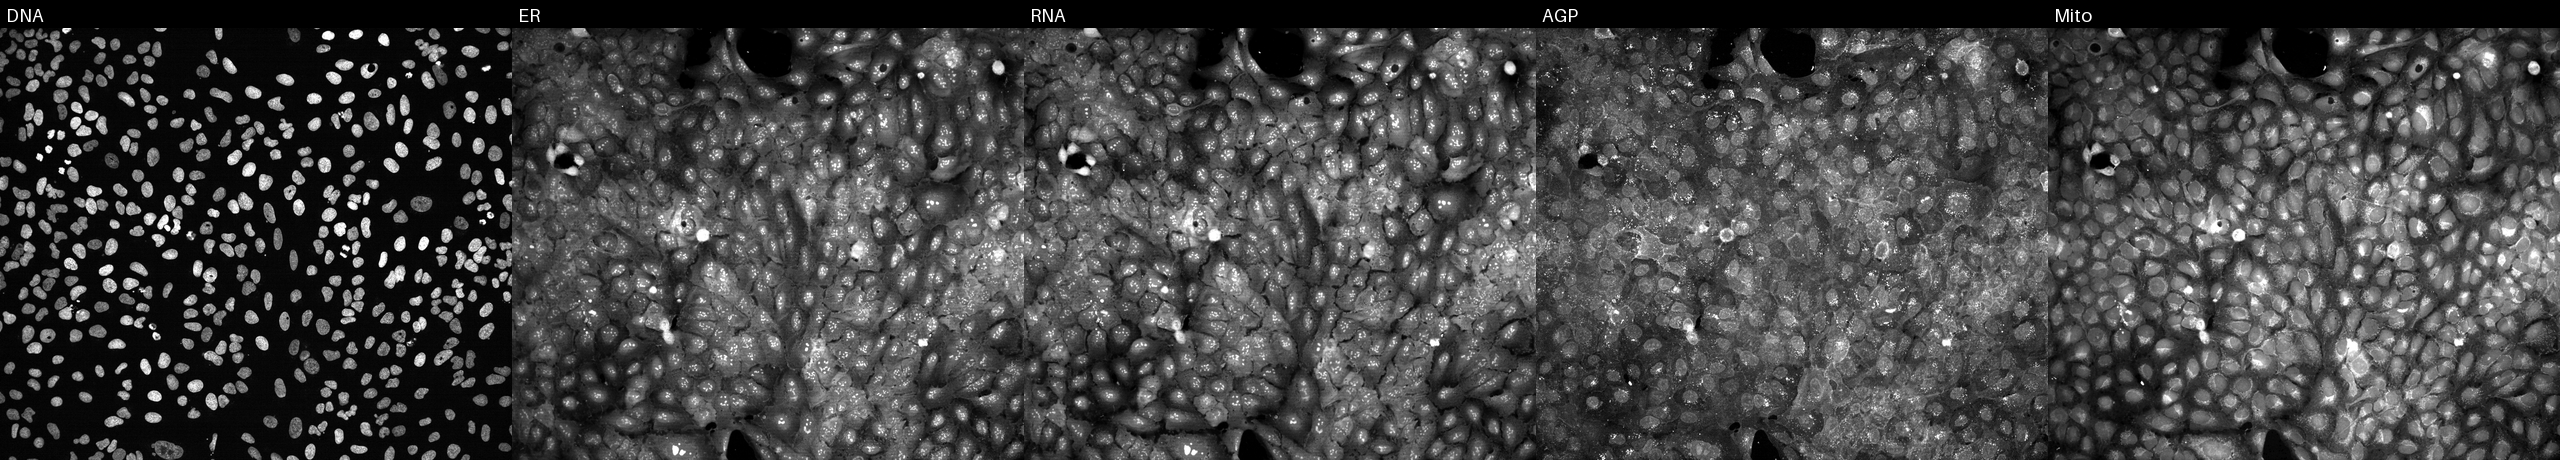
This image strip shows the five Cell Painting channels for a single field of U2OS cells with SEPT9 knocked out by CRISPR (JUMP id JCP2022_806268). The five panels, left to right, show DNA, ER, RNA, AGP, and Mito. Source 13, plate CP-CC9-R1-02, well K10.